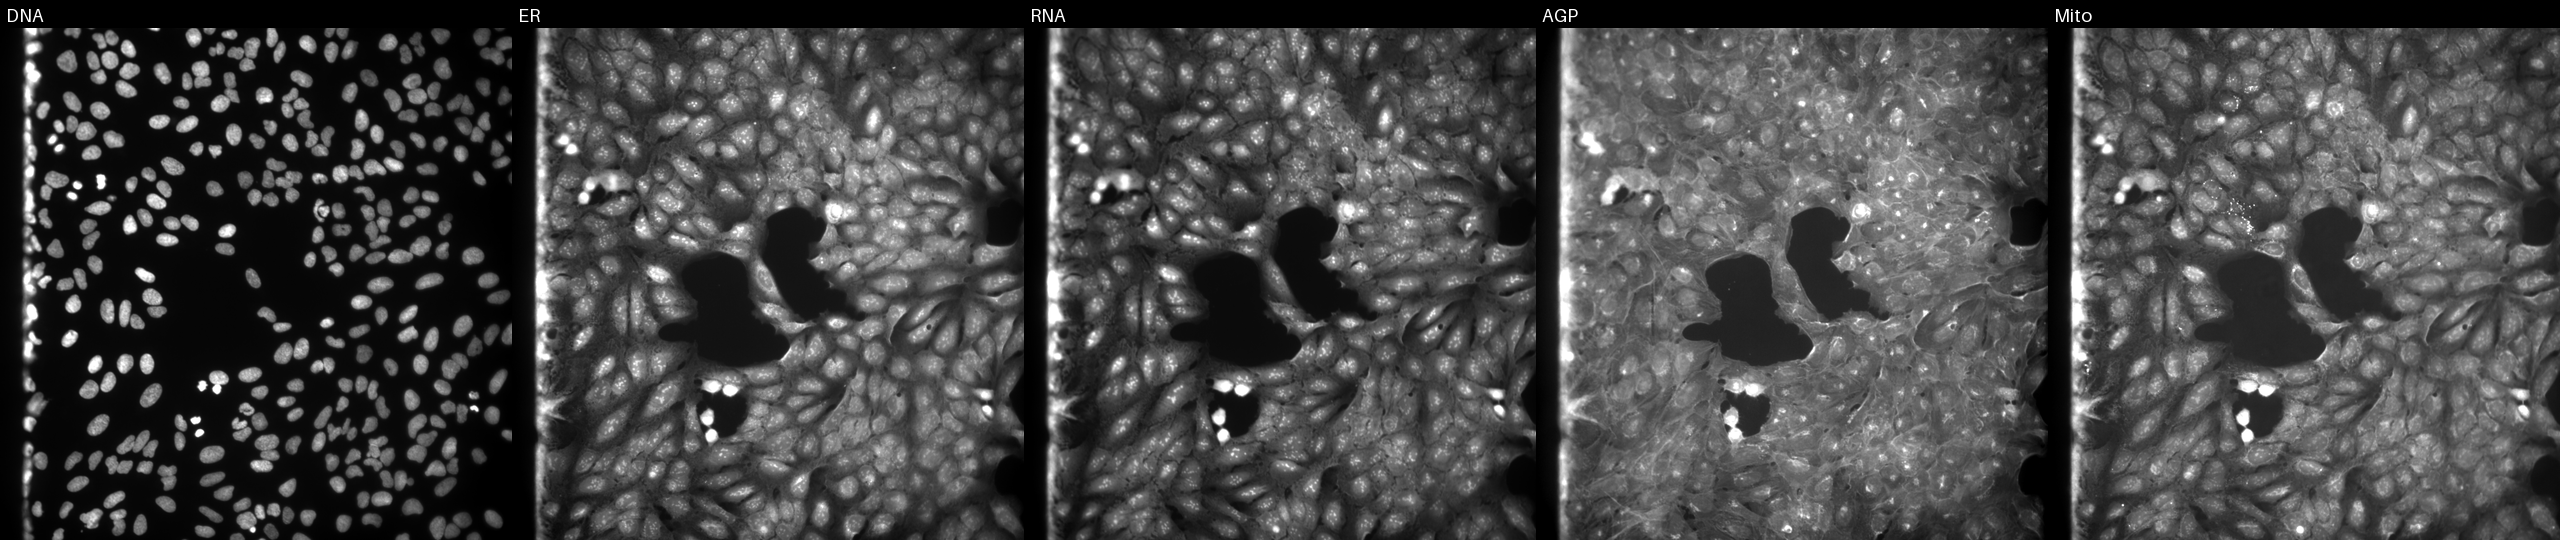
U2OS cells, Cell Painting assay, exposed to a small-molecule compound (InChIKey ICEYEDNGFRDFOR-UHFFFAOYSA-N). Panels show, left to right, DNA, ER, RNA, AGP, and Mito. Each panel is percentile-stretched 16-bit fluorescence.